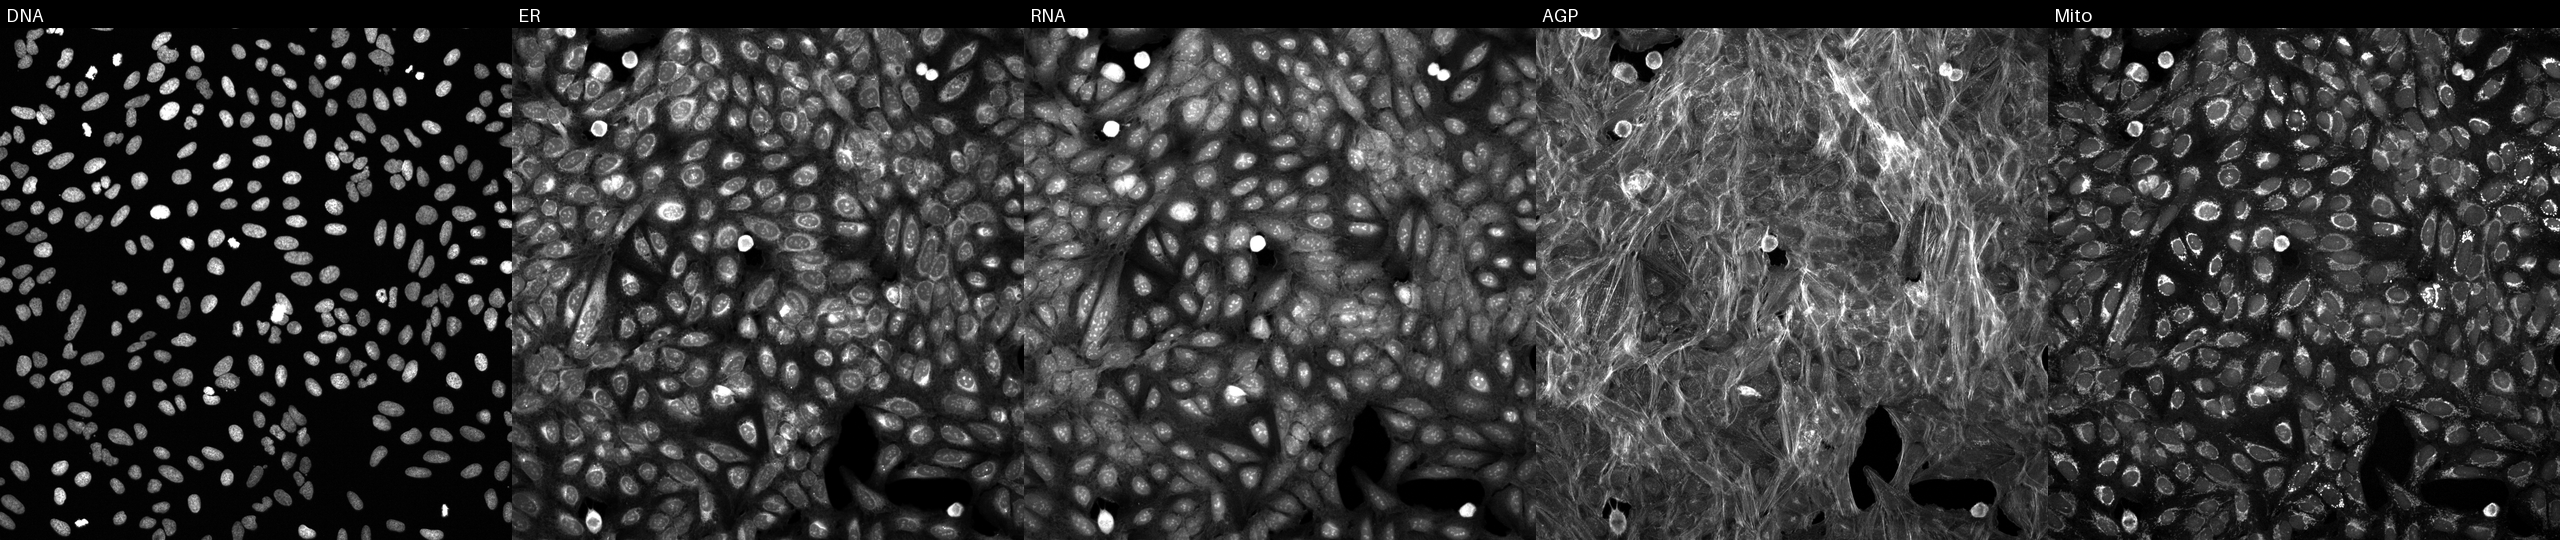
From left to right: DNA, ER, RNA, AGP, and Mito. U2OS osteosarcoma cells exposed to the positive-control compound dexamethasone. Cell Painting assay, JUMP-CP dataset.